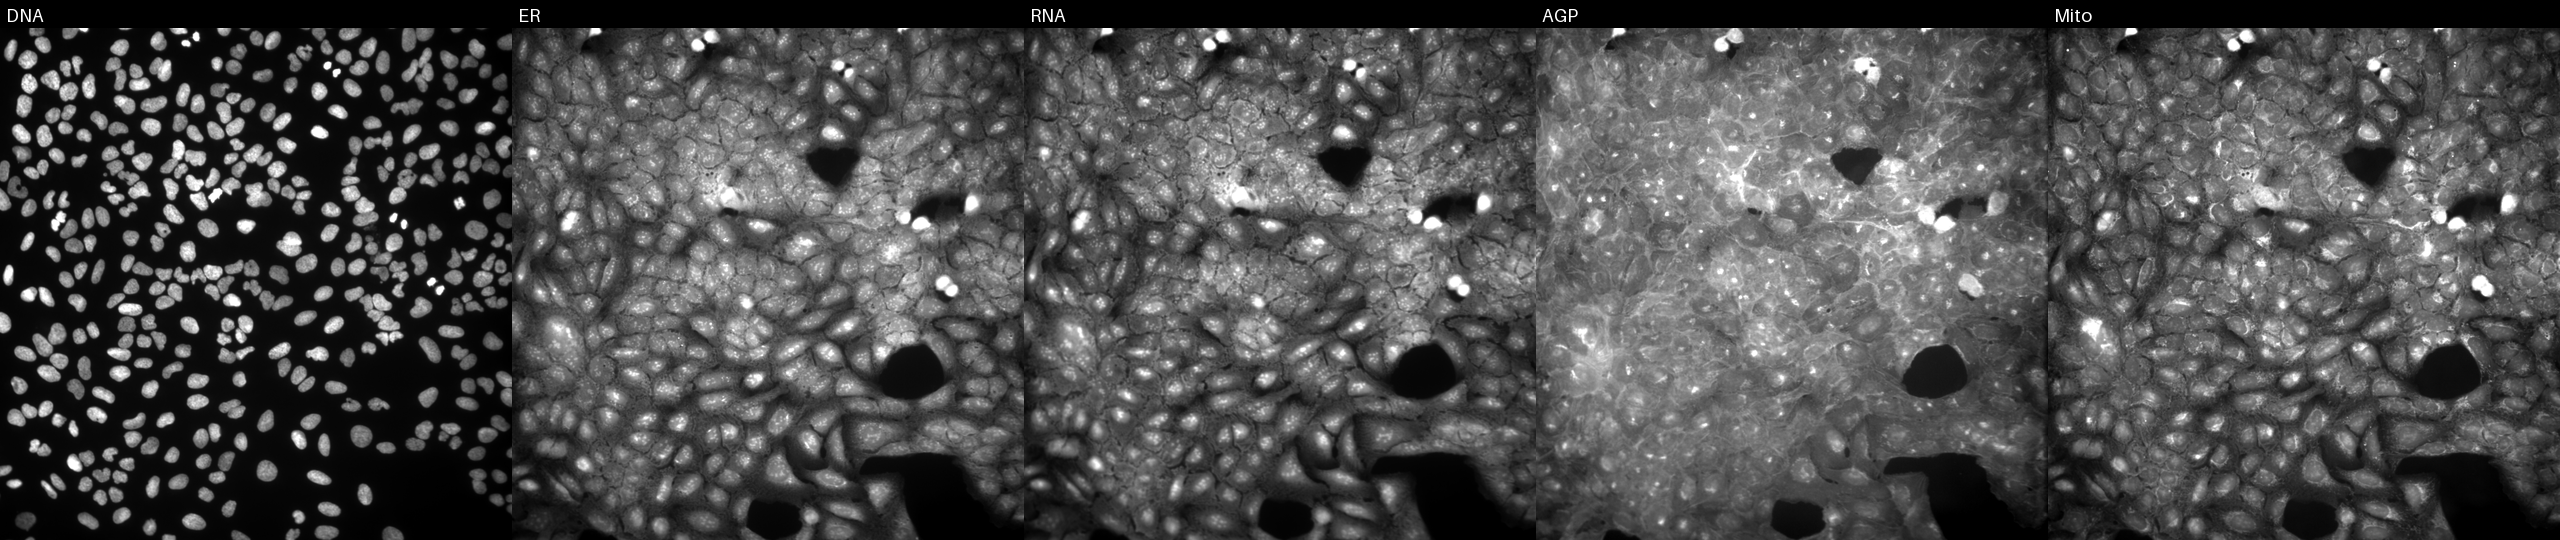
U2OS cells, Cell Painting assay, exposed to a small-molecule compound. The five panels, left to right, show DNA (nuclei); ER (endoplasmic reticulum); RNA (nucleoli and cytoplasmic RNA); AGP (actin cytoskeleton, Golgi, and plasma membrane); Mito (mitochondria). Each panel is percentile-stretched 16-bit fluorescence.